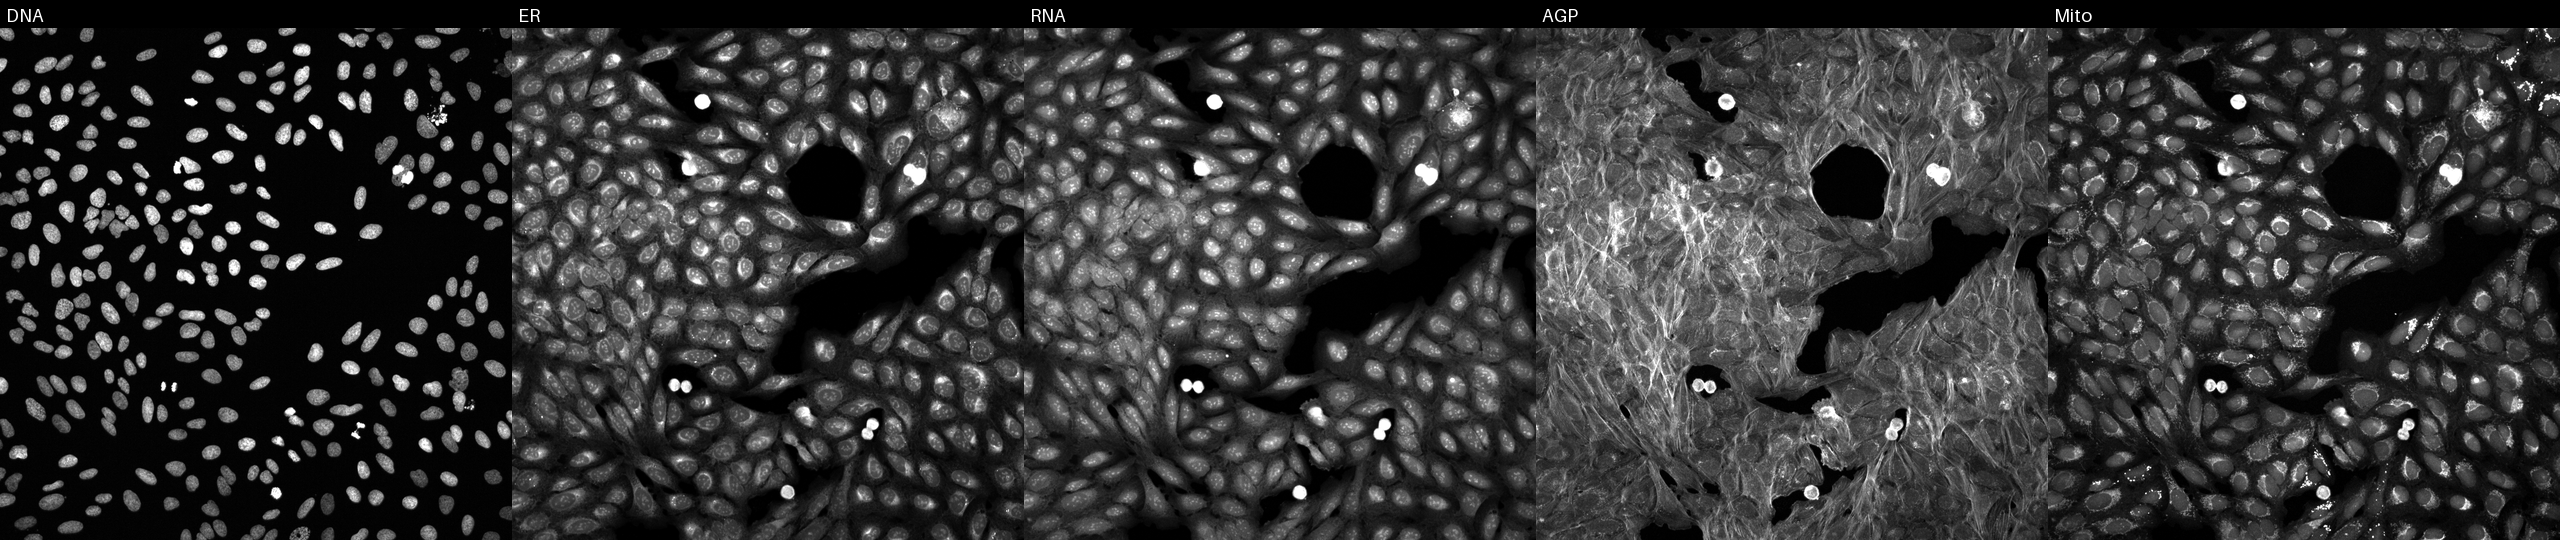
Channels (left→right): Hoechst 33342, concanavalin A, SYTO 14, phalloidin and WGA, MitoTracker. U2OS osteosarcoma cells exposed to a small-molecule compound (InChIKey ZZZRUAITSXLWBH-UHFFFAOYSA-N) [SMILES: CN(C)c1ccc(O)c2c1CC1CC3C(N(C)C)C(=O)C(C(N)=O)C(=O)C3(O)C(=O)C1C2=O] (JUMP id JCP2022_116749). Cell Painting assay, JUMP-CP dataset. Source 6, plate 110000294901, well L07.